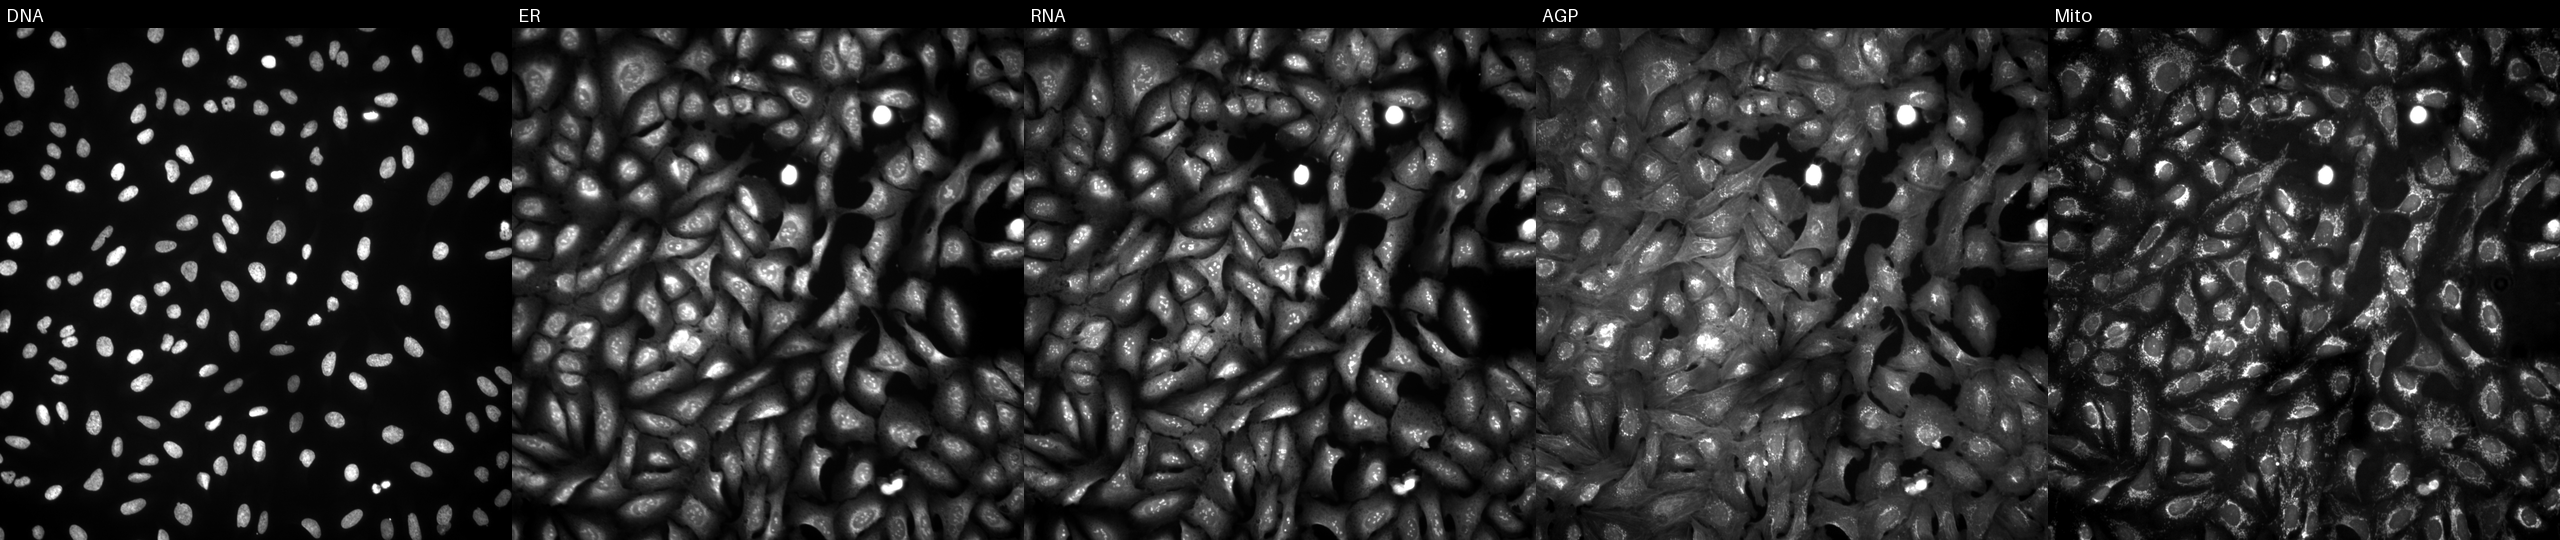
The five panels, left to right, show DNA, ER, RNA, AGP, and Mito. U2OS osteosarcoma cells transduced with an ORF construct for LMBR1L. Cell Painting assay, JUMP-CP dataset. Source 4, plate BR00124790, well P03.